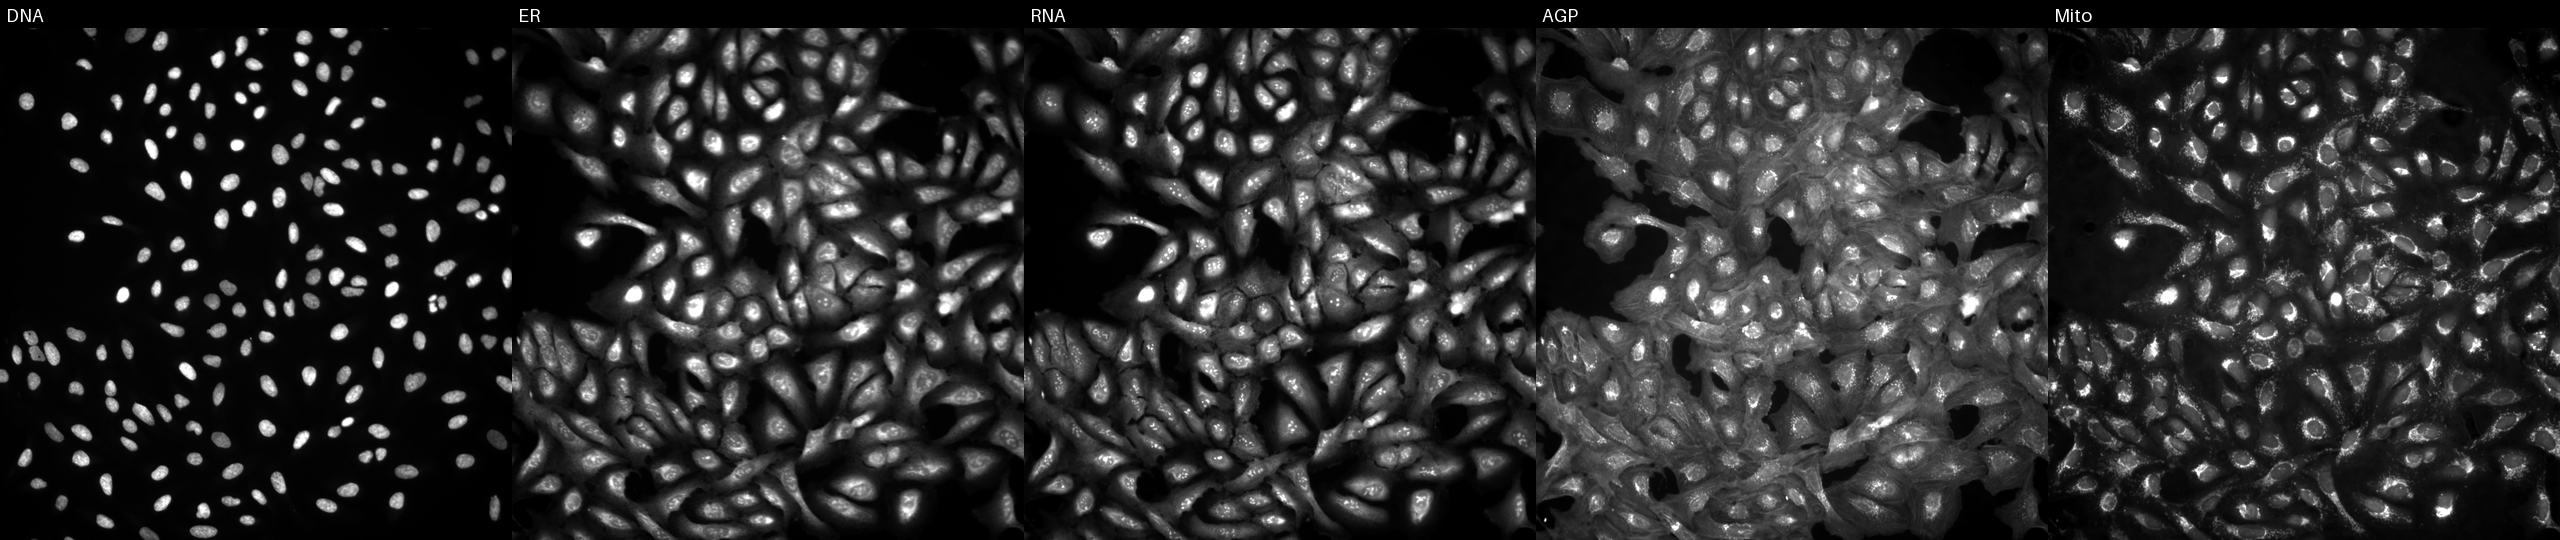
This image strip shows the five Cell Painting channels for a single field of U2OS cells untreated (empty-well control). The five panels, left to right, show DNA, ER, RNA, AGP, and Mito. Source 4, plate BR00124793, well D17.